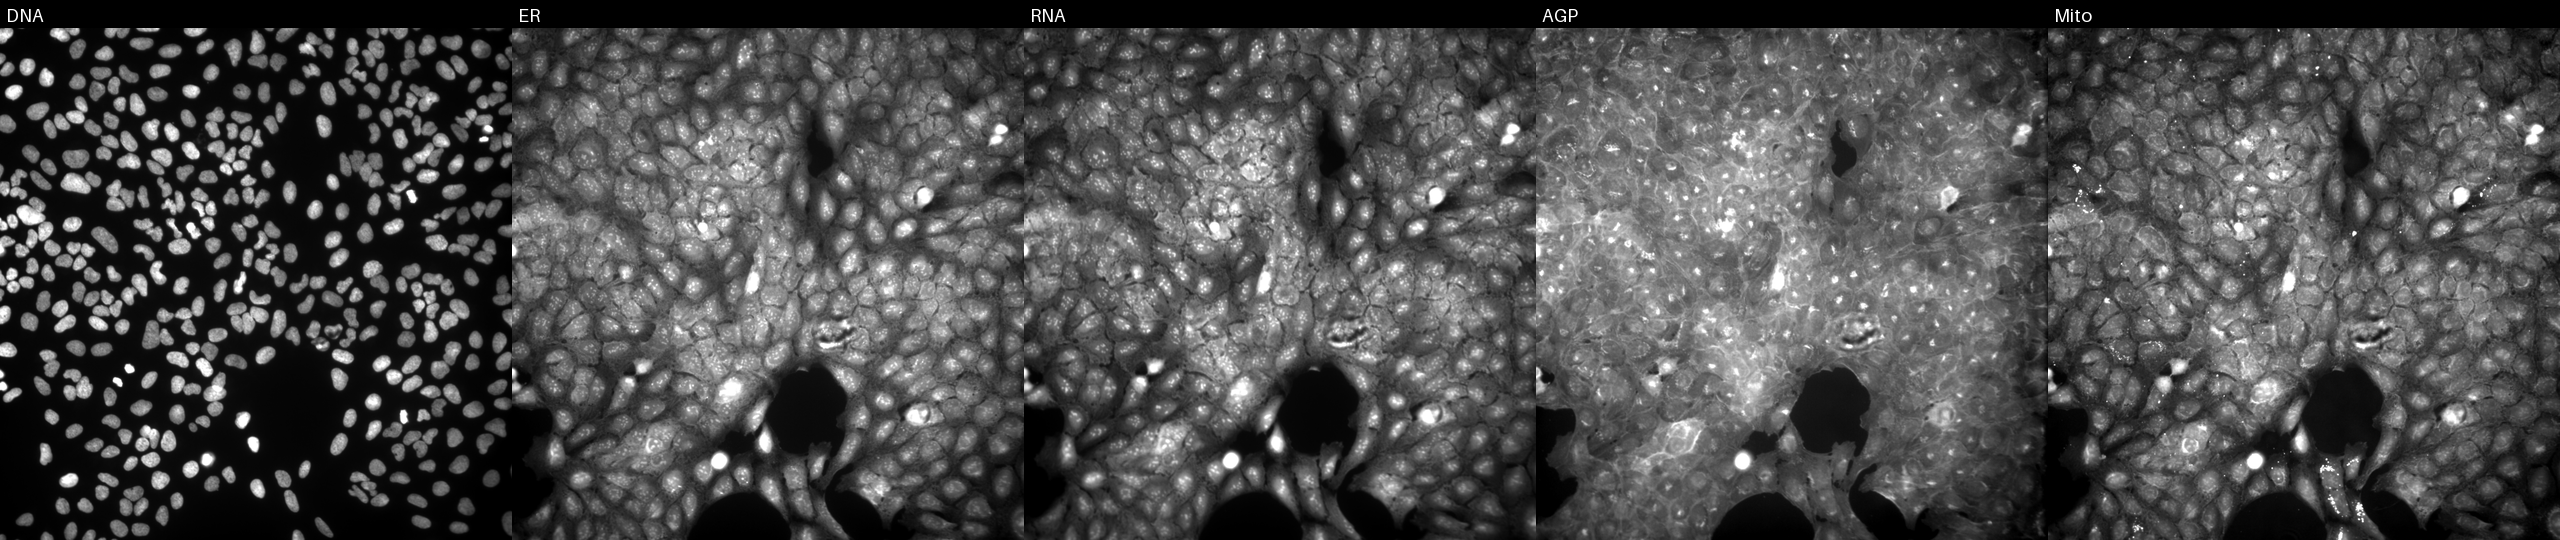
U2OS cells, Cell Painting assay, perturbed with a small-molecule compound (InChIKey ONOBHKWISLHHCC-UHFFFAOYSA-N) (JUMP id JCP2022_064945). Channels (left→right): Hoechst 33342, concanavalin A, SYTO 14, phalloidin and WGA, MitoTracker. Each panel is percentile-stretched 16-bit fluorescence.